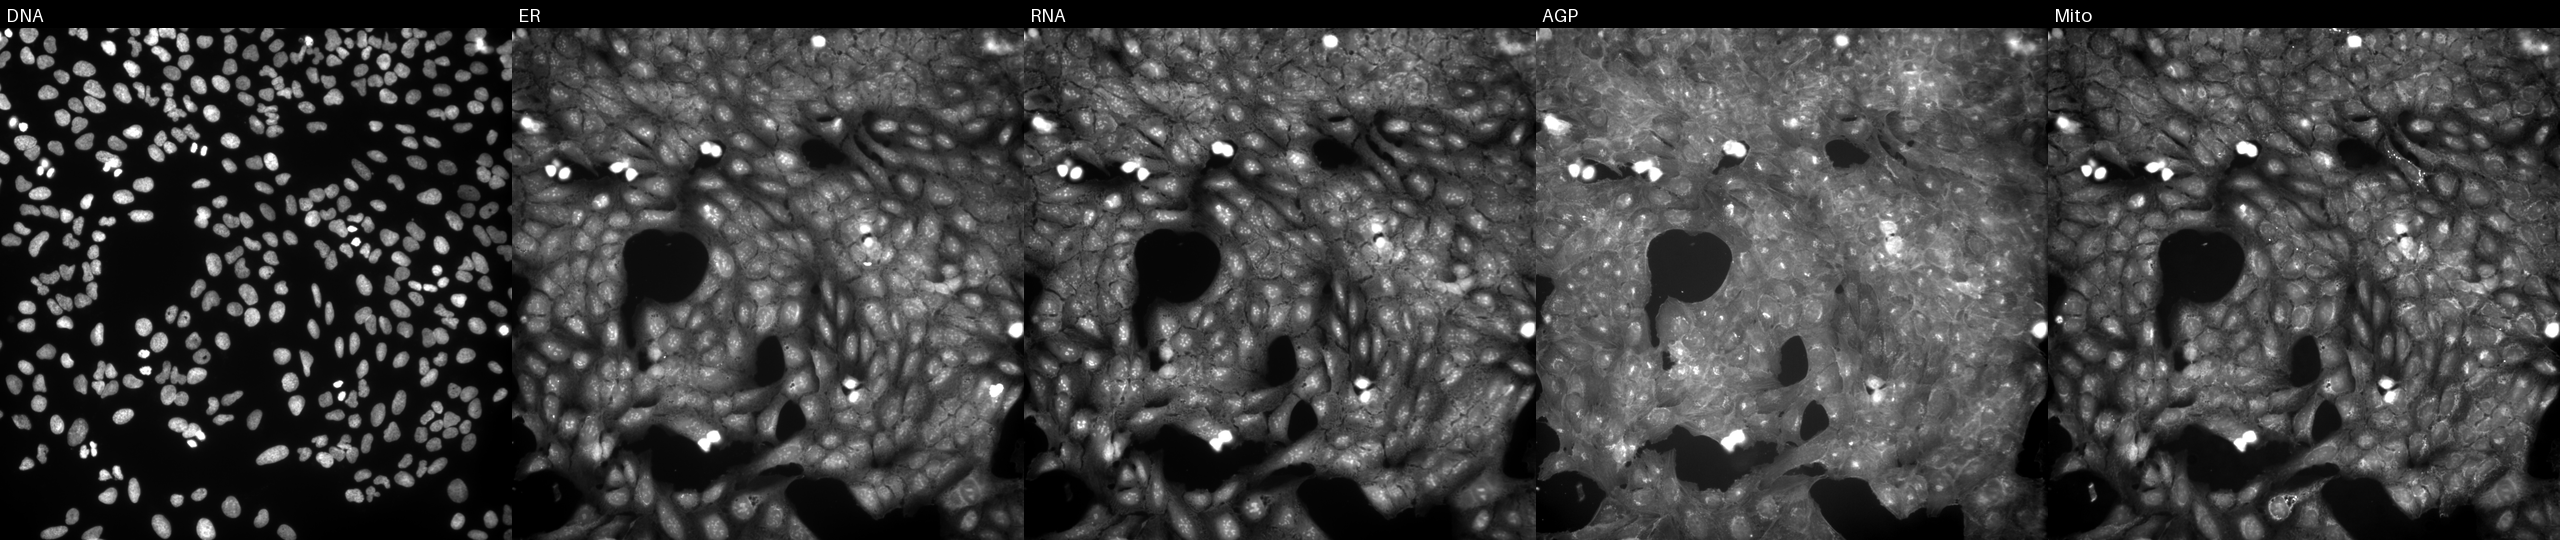
U2OS cells, Cell Painting assay, perturbed with a small-molecule compound (InChIKey ANFBEWMAKVJSIH-UHFFFAOYSA-N). Channels (left→right): DNA, ER, RNA, AGP, and Mito. Each panel is percentile-stretched 16-bit fluorescence. Source 9, plate GR00003382, well E34.